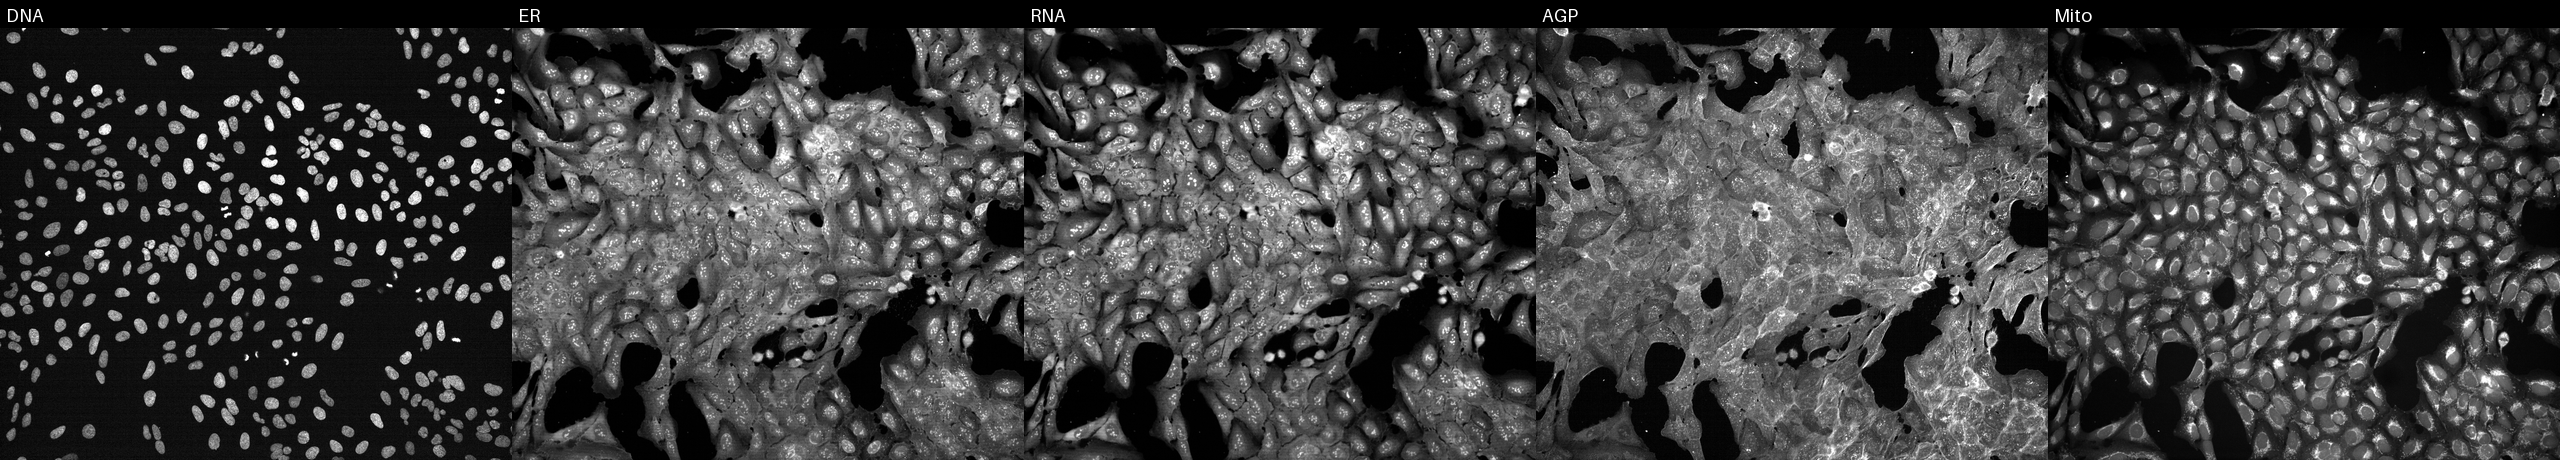
Panels show, left to right, DNA (nuclei); ER (endoplasmic reticulum); RNA (nucleoli and cytoplasmic RNA); AGP (actin cytoskeleton, Golgi, and plasma membrane); Mito (mitochondria). U2OS osteosarcoma cells exposed to a small-molecule compound. Cell Painting assay, JUMP-CP dataset. Source 7, plate CP3-SC1-25, well L11.